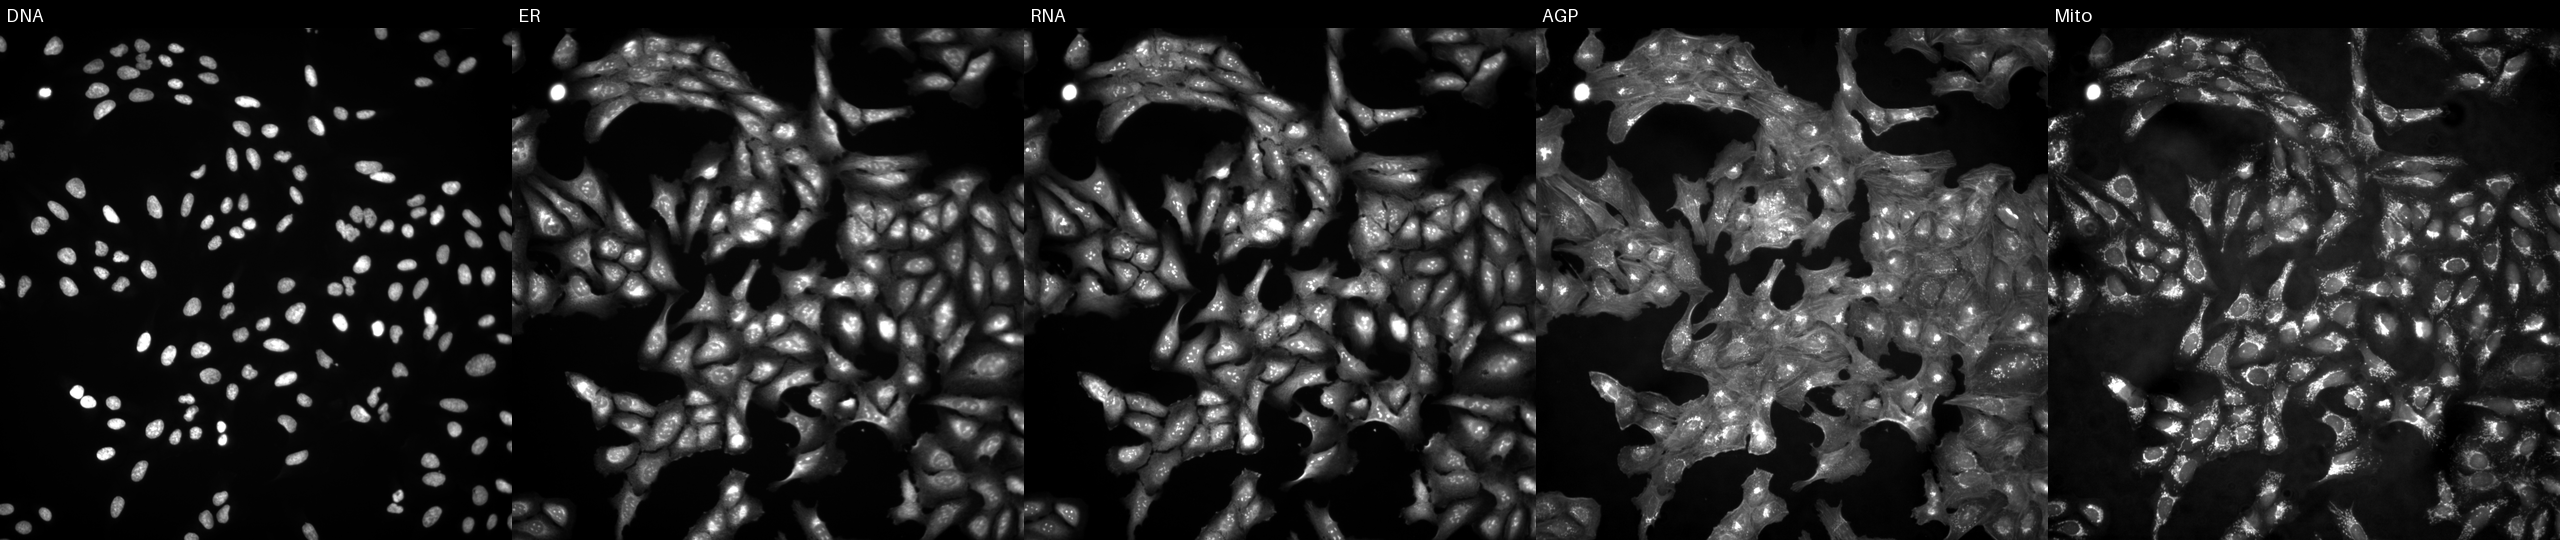
U2OS cells, Cell Painting assay, in an empty control well (no perturbation) (JUMP id JCP2022_999999). From left to right: DNA, ER, RNA, AGP, and Mito. Each panel is percentile-stretched 16-bit fluorescence.